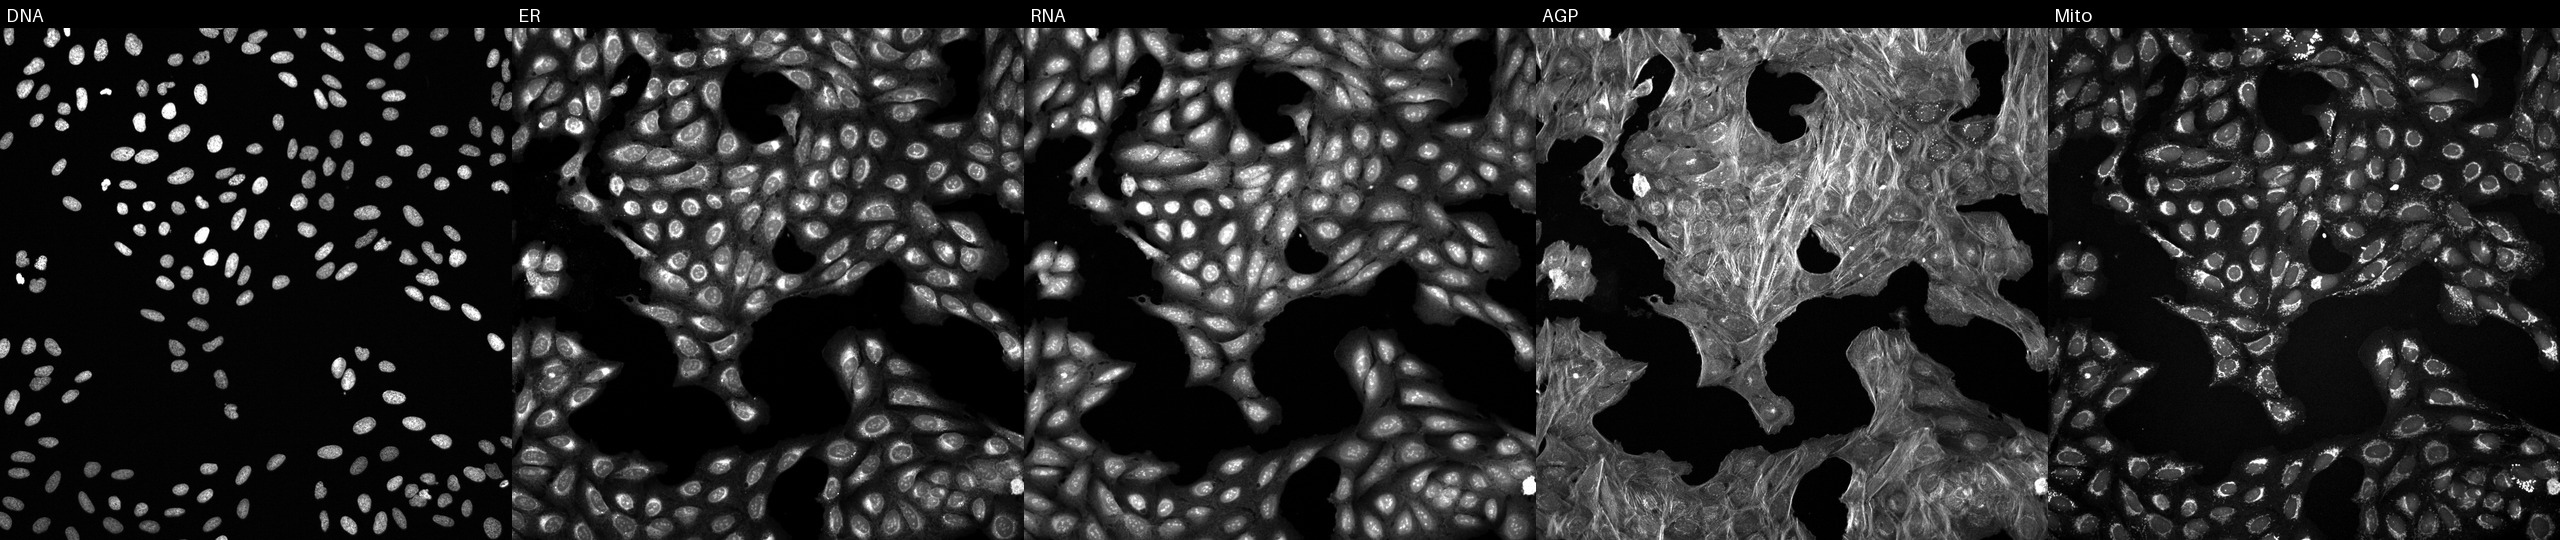
U2OS cells, Cell Painting assay, exposed to a small-molecule compound (InChIKey QYLAKFADBDMERJ-UHFFFAOYSA-N) [SMILES: CC(Oc1ccccc1)C(=O)N1CCc2c(c(-c3nc(-c4cccc(F)c4)no3)nn2C)C1] (JUMP id JCP2022_076694). From left to right: Hoechst 33342, concanavalin A, SYTO 14, phalloidin and WGA, MitoTracker. Each panel is percentile-stretched 16-bit fluorescence.